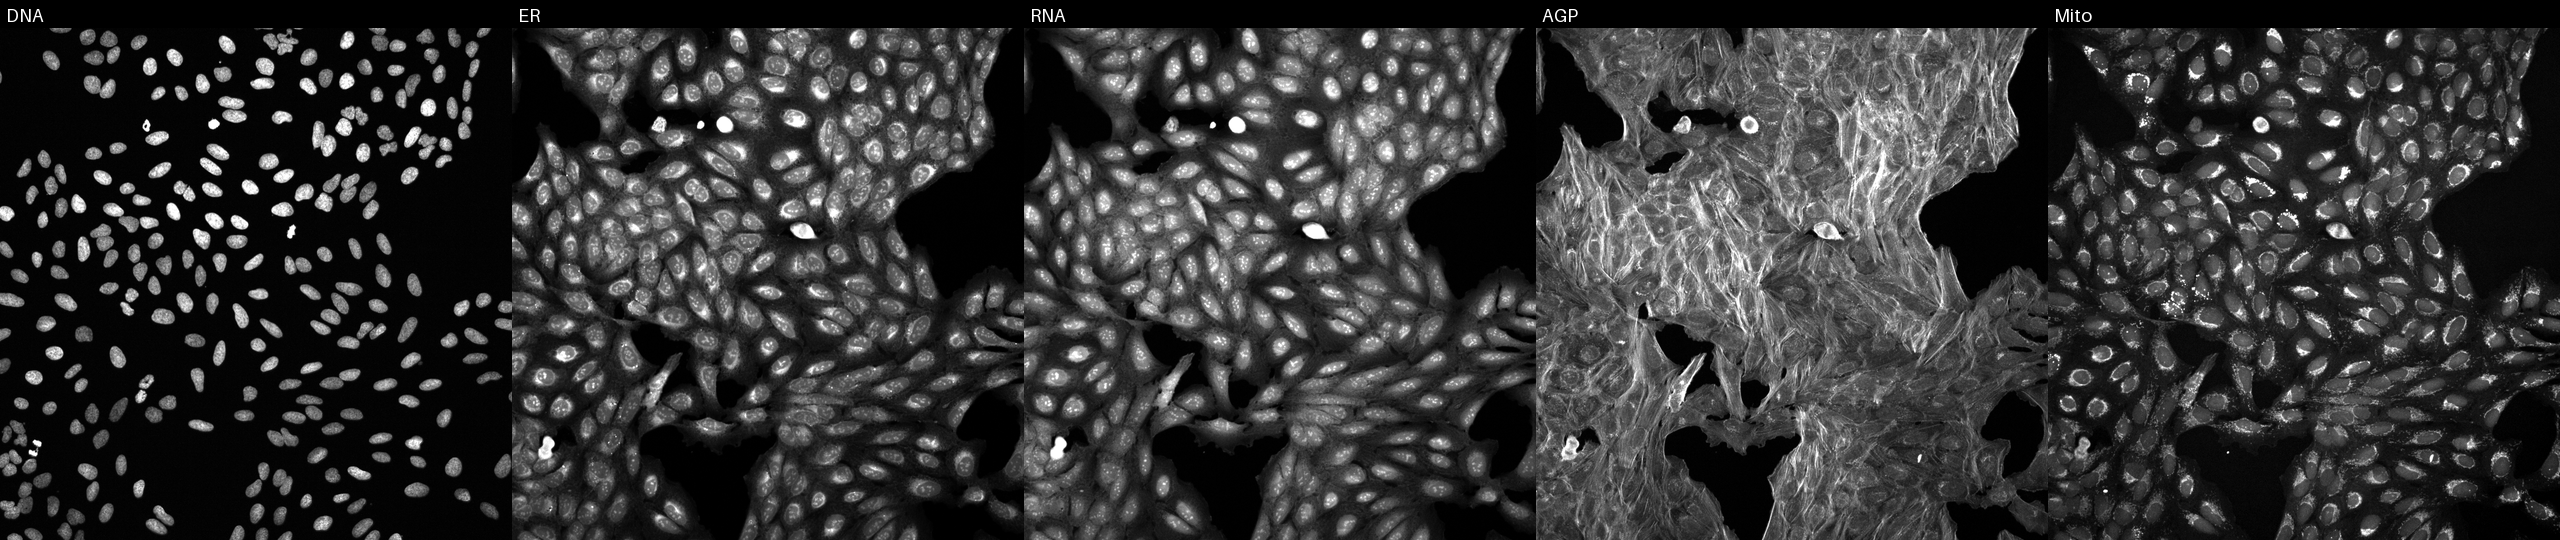
High-content fluorescence microscopy (Cell Painting). Cell line: U2OS. Perturbation: exposed to a small-molecule compound (InChIKey NULNEYCDLCCZGT-UHFFFAOYSA-N). Channels (left→right): Hoechst 33342, concanavalin A, SYTO 14, phalloidin and WGA, MitoTracker.